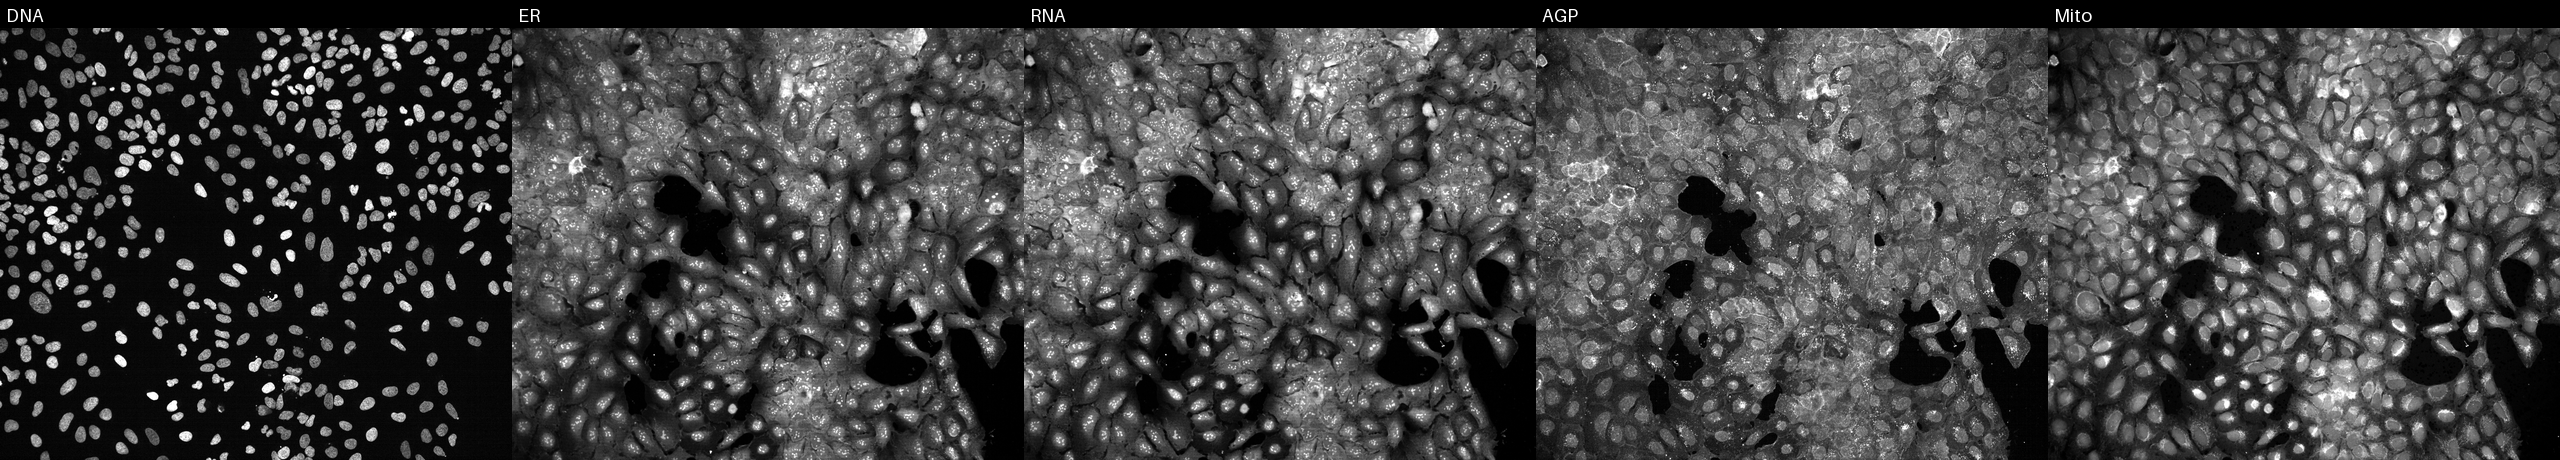
High-content fluorescence microscopy (Cell Painting). Cell line: U2OS. Perturbation: with DOLPP1 knocked out by CRISPR. Panels show, left to right, DNA, ER, RNA, AGP, and Mito. Source 13, plate CP-CC9-R1-02, well B11.